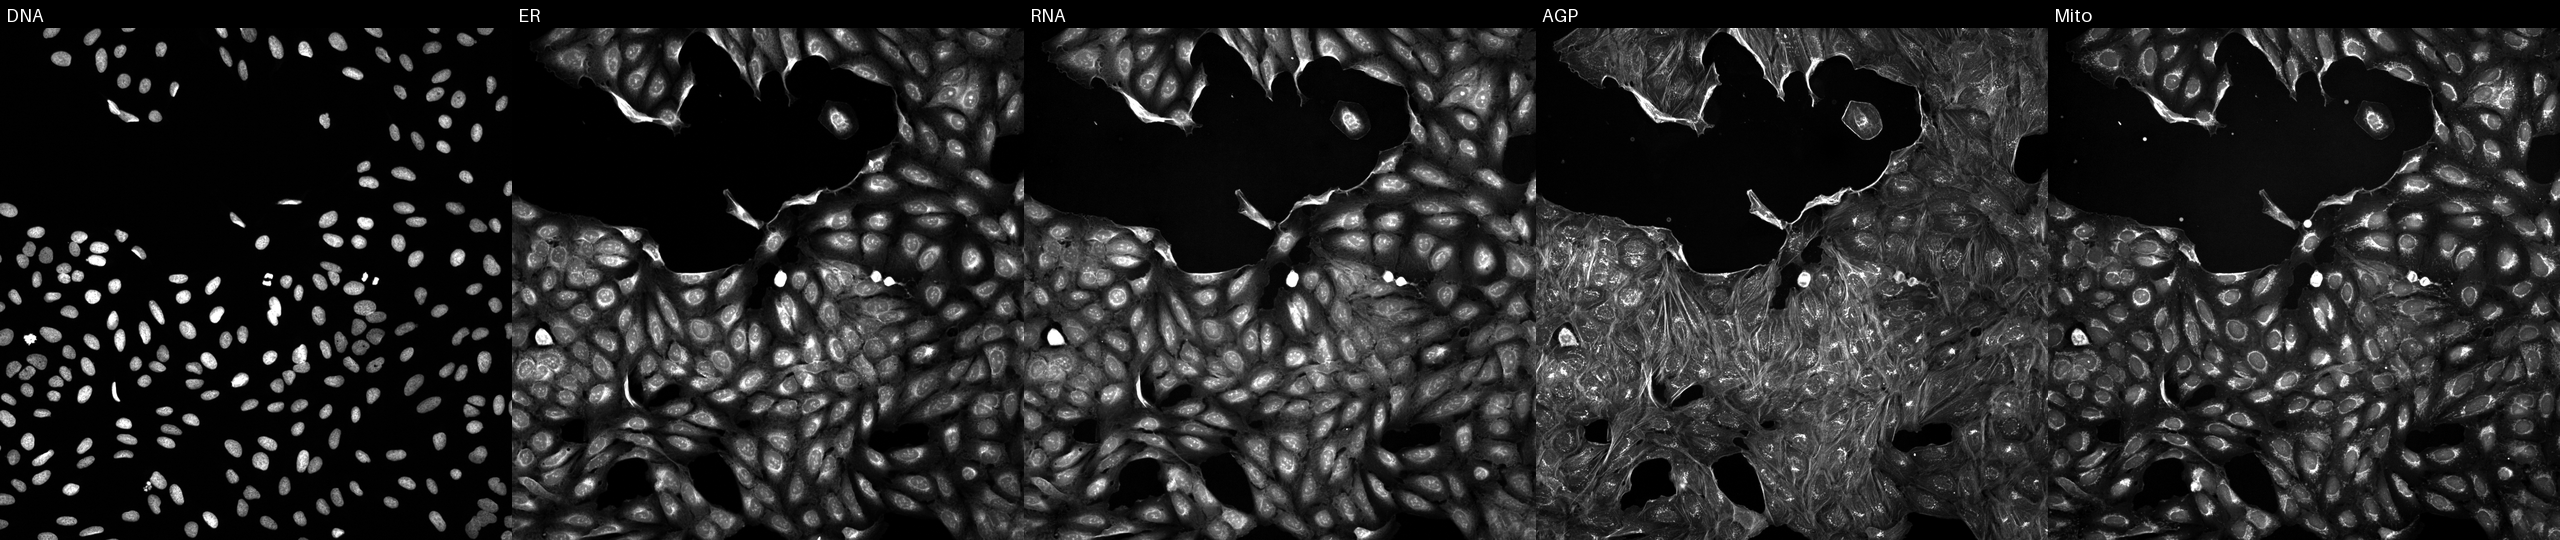
High-content fluorescence microscopy (Cell Painting). Cell line: U2OS. Perturbation: exposed to a small-molecule compound (InChIKey XXYGTCZJJLTAGH-UHFFFAOYSA-N) [SMILES: Cc1cc(-c2ncc(CC(=O)N=c3ccc(-c4cnccn4)c[nH]3)cc2C)ccn1] (JUMP id JCP2022_106781). The five panels, left to right, show DNA, ER, RNA, AGP, and Mito. Source 5, plate ACPJUM051, well J06.